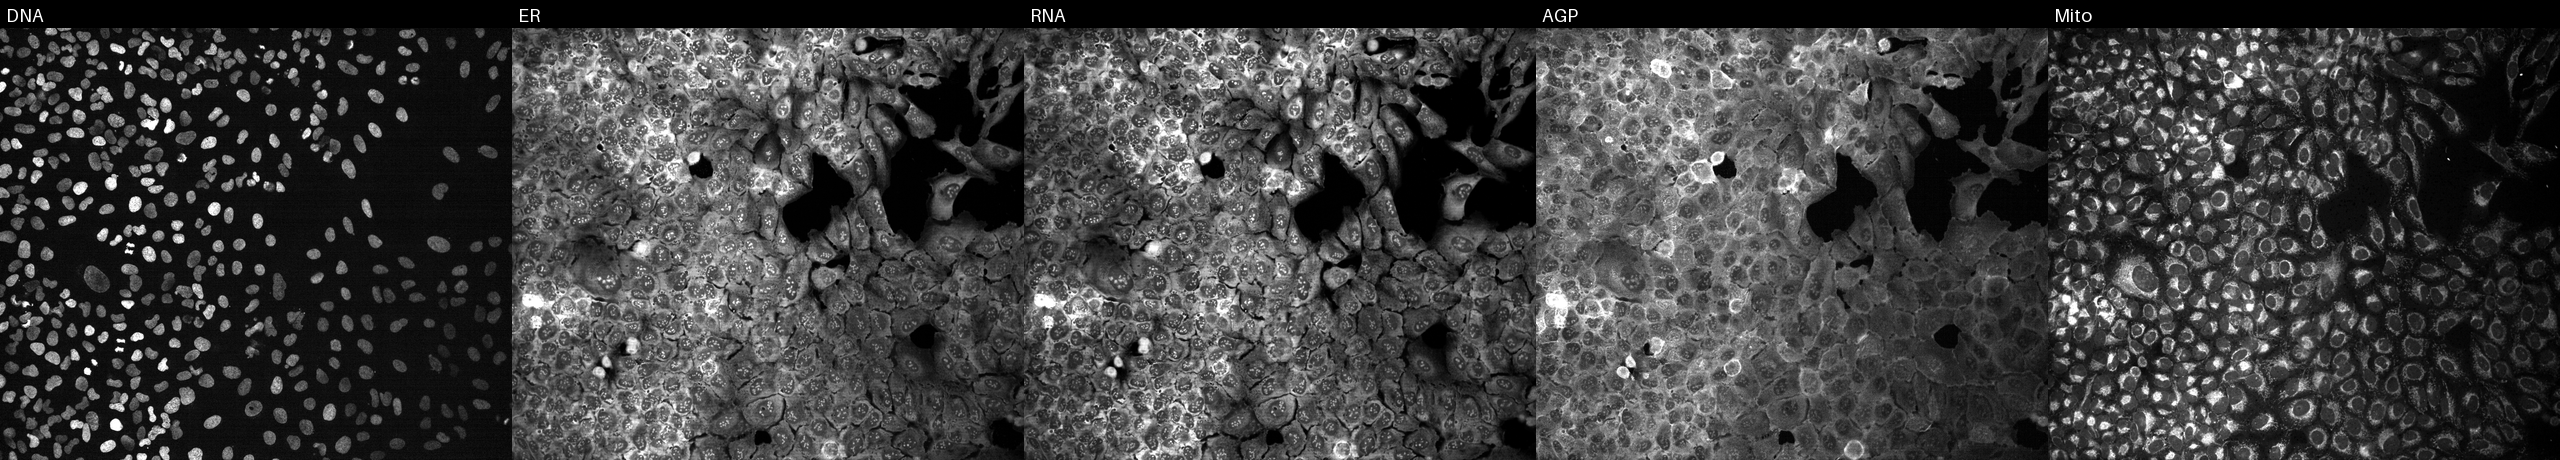
This image strip shows the five Cell Painting channels for a single field of U2OS cells with RDH14 knocked out by CRISPR. Panels show, left to right, Hoechst 33342, concanavalin A, SYTO 14, phalloidin and WGA, MitoTracker.